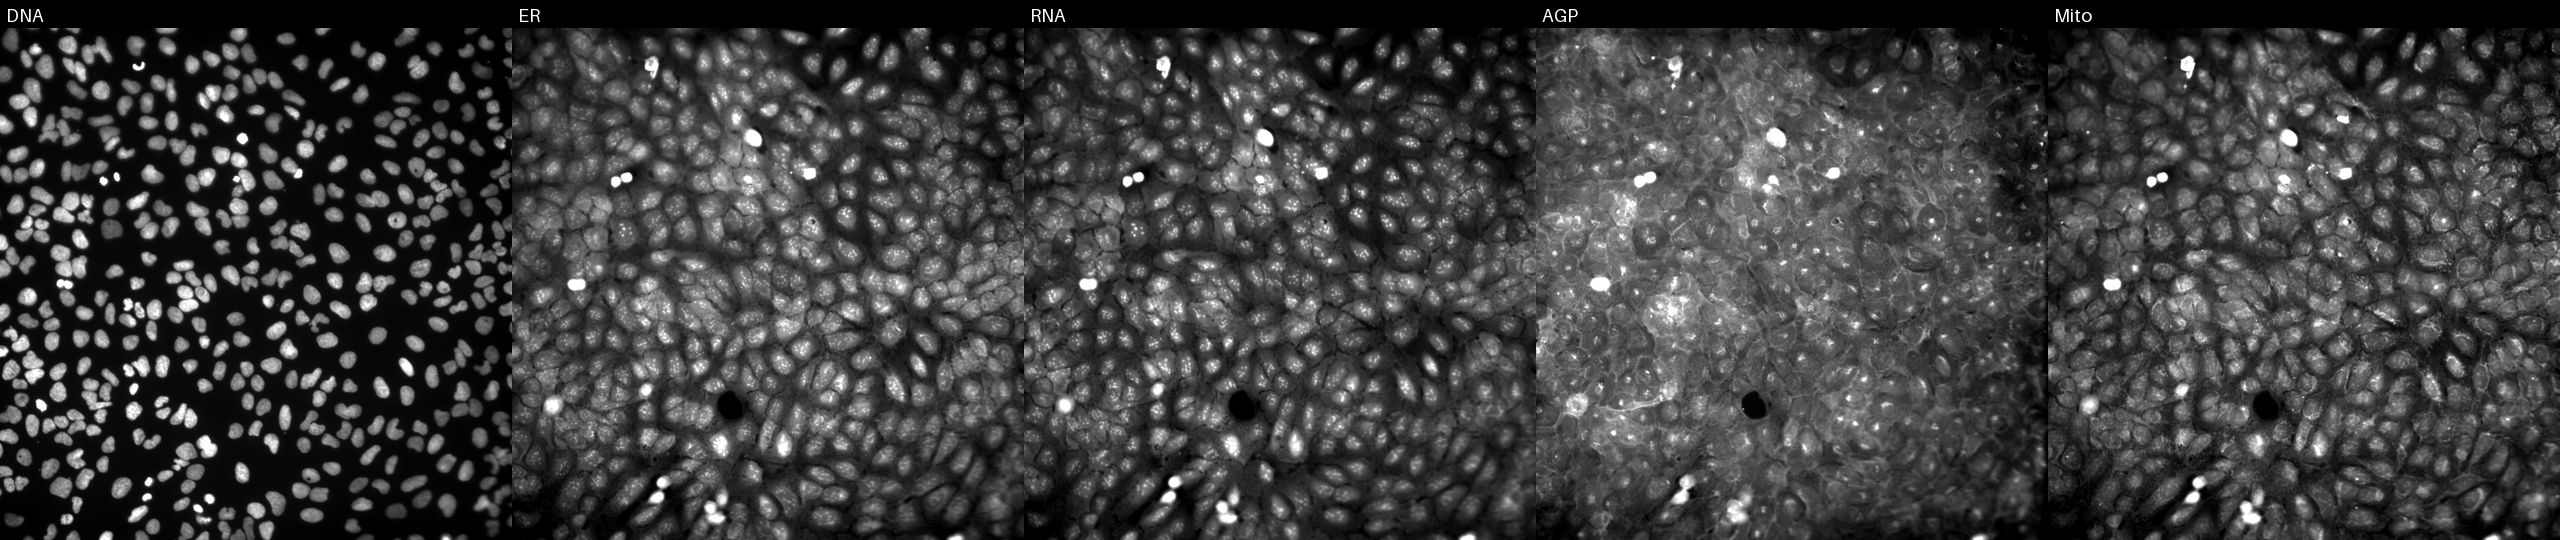
U2OS cells, Cell Painting assay, exposed to a small-molecule compound. The five panels, left to right, show DNA, ER, RNA, AGP, and Mito. Each panel is percentile-stretched 16-bit fluorescence.